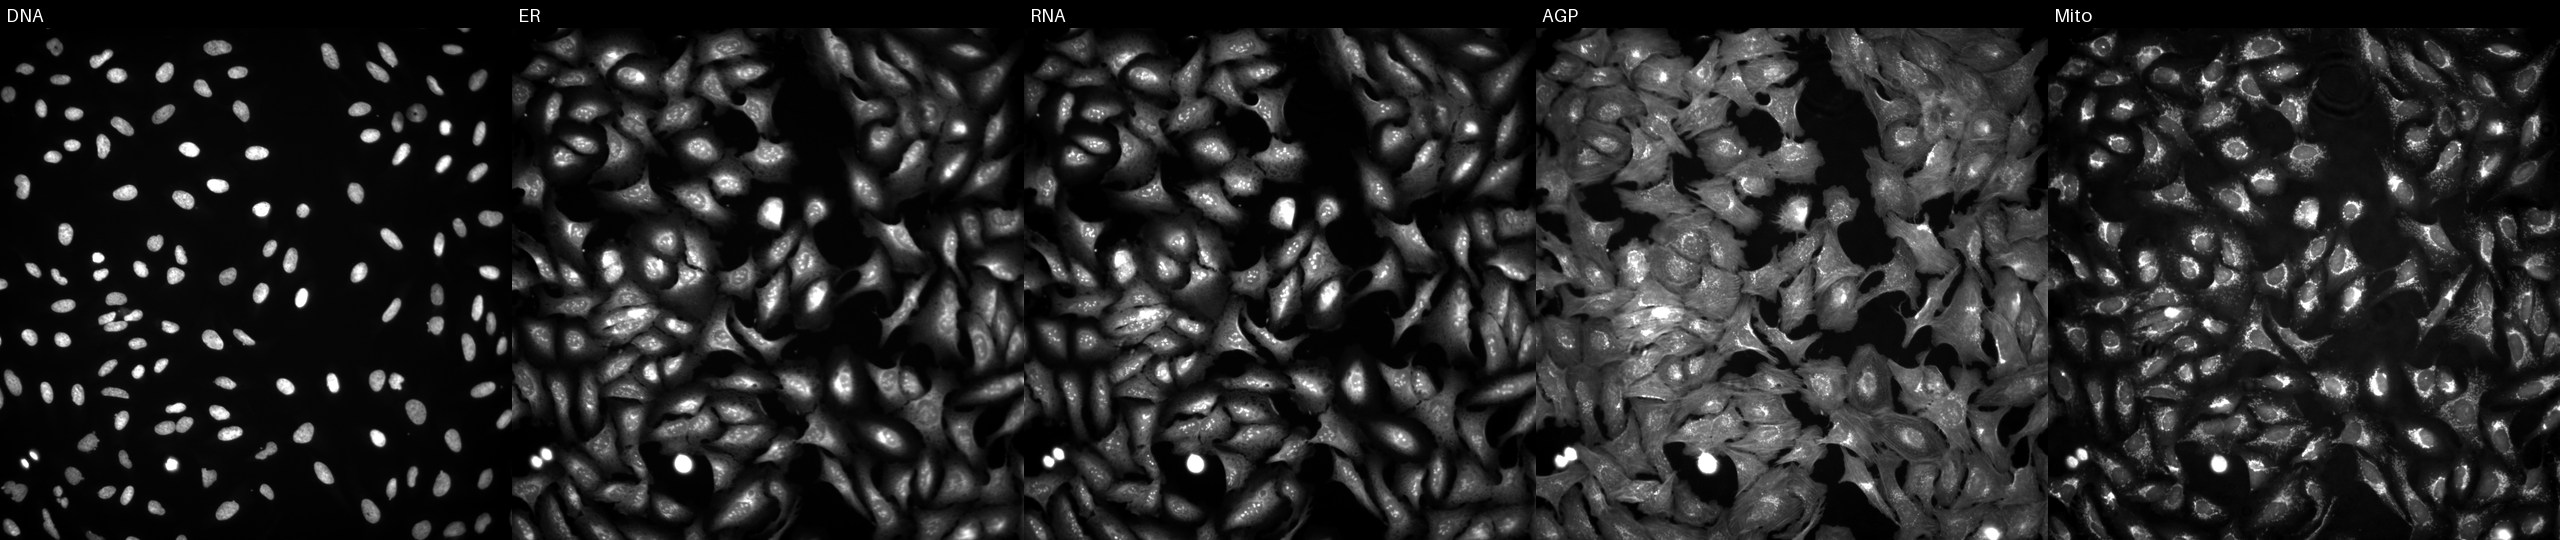
JUMP Cell Painting — ORF plate. U2OS cells untreated (empty-well control) (JUMP id JCP2022_999999). Channels (left→right): Hoechst 33342, concanavalin A, SYTO 14, phalloidin and WGA, MitoTracker.